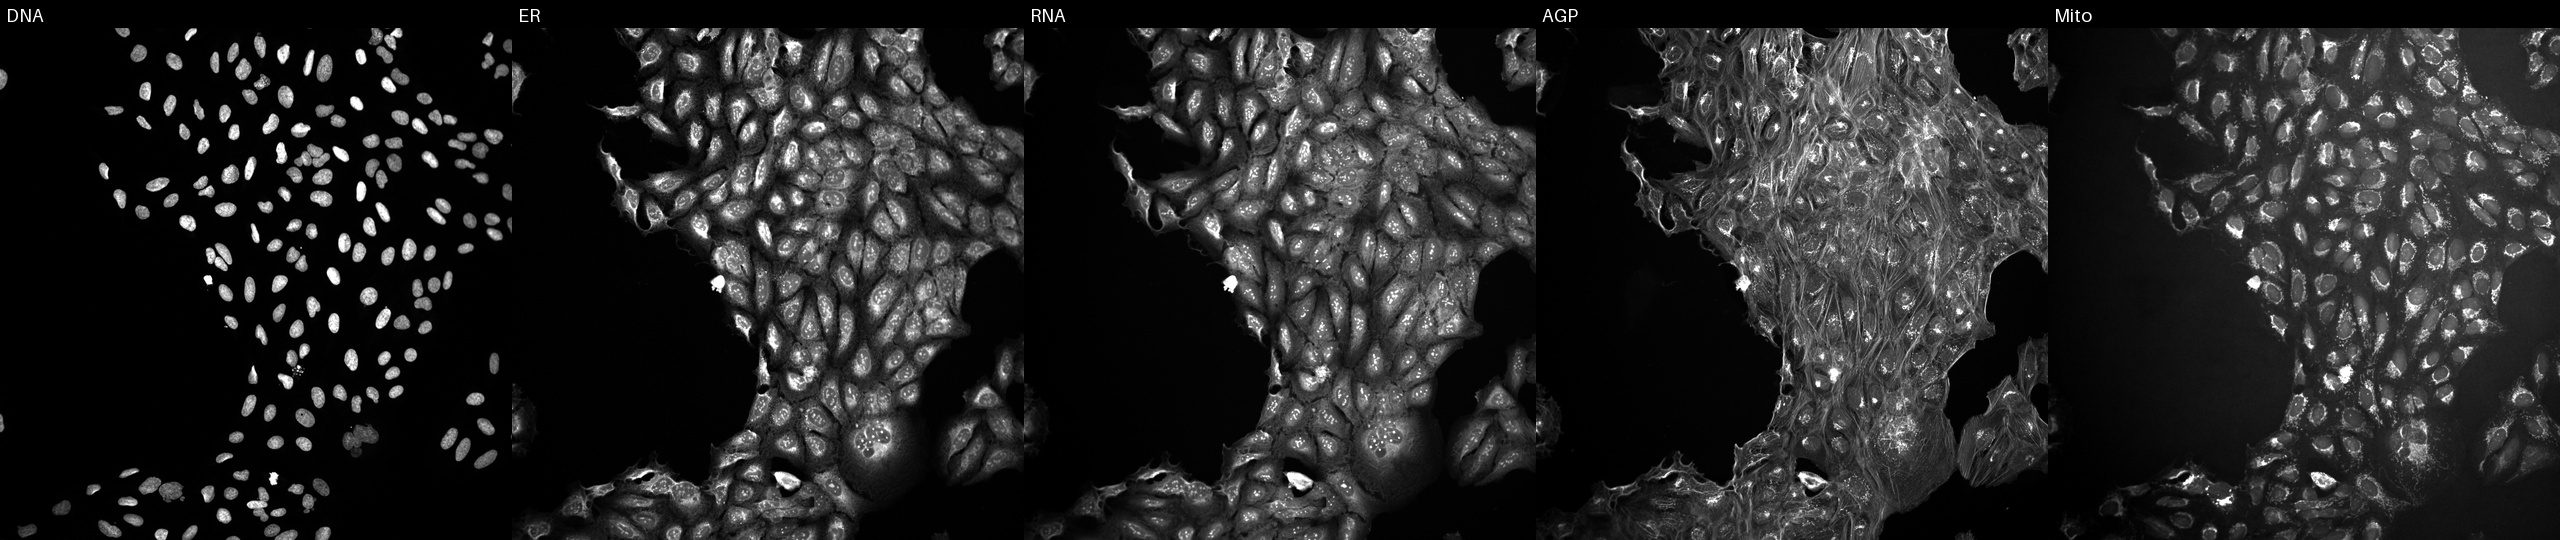
U2OS cells, Cell Painting assay, untreated (empty-well control) (JUMP id JCP2022_999999). The five panels, left to right, show DNA, ER, RNA, AGP, and Mito. Each panel is percentile-stretched 16-bit fluorescence. Source 10, plate Dest210531-152324, well F22.